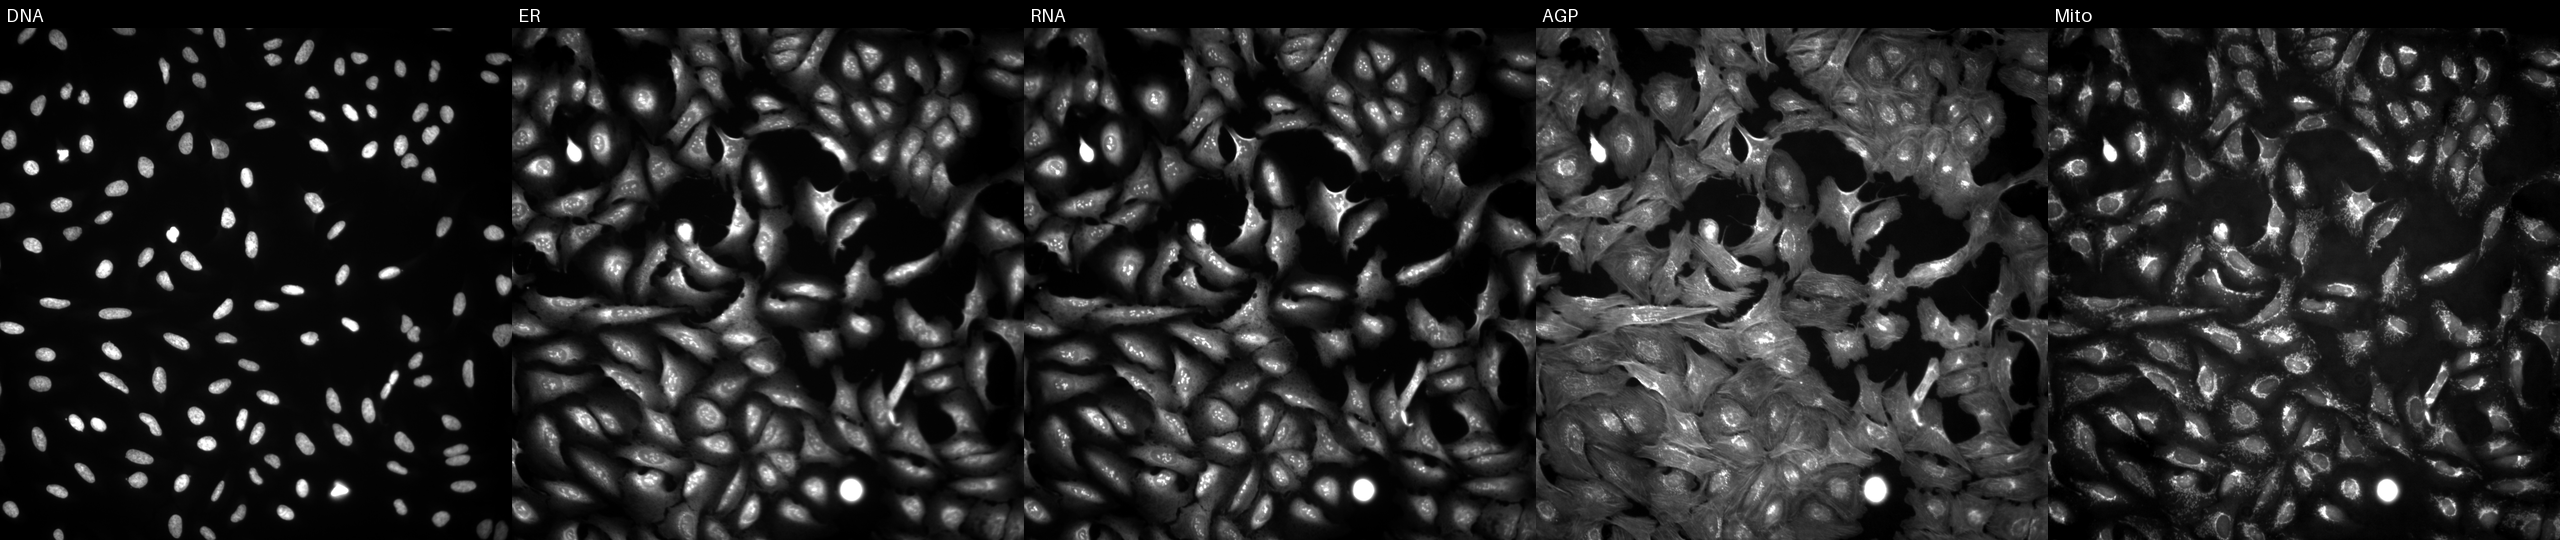
High-content fluorescence microscopy (Cell Painting). Cell line: U2OS. Perturbation: expressing eGFP (ORF positive control) (JUMP id JCP2022_915132). Panels show, left to right, Hoechst 33342, concanavalin A, SYTO 14, phalloidin and WGA, MitoTracker. Source 4, plate BR00124784, well O18.